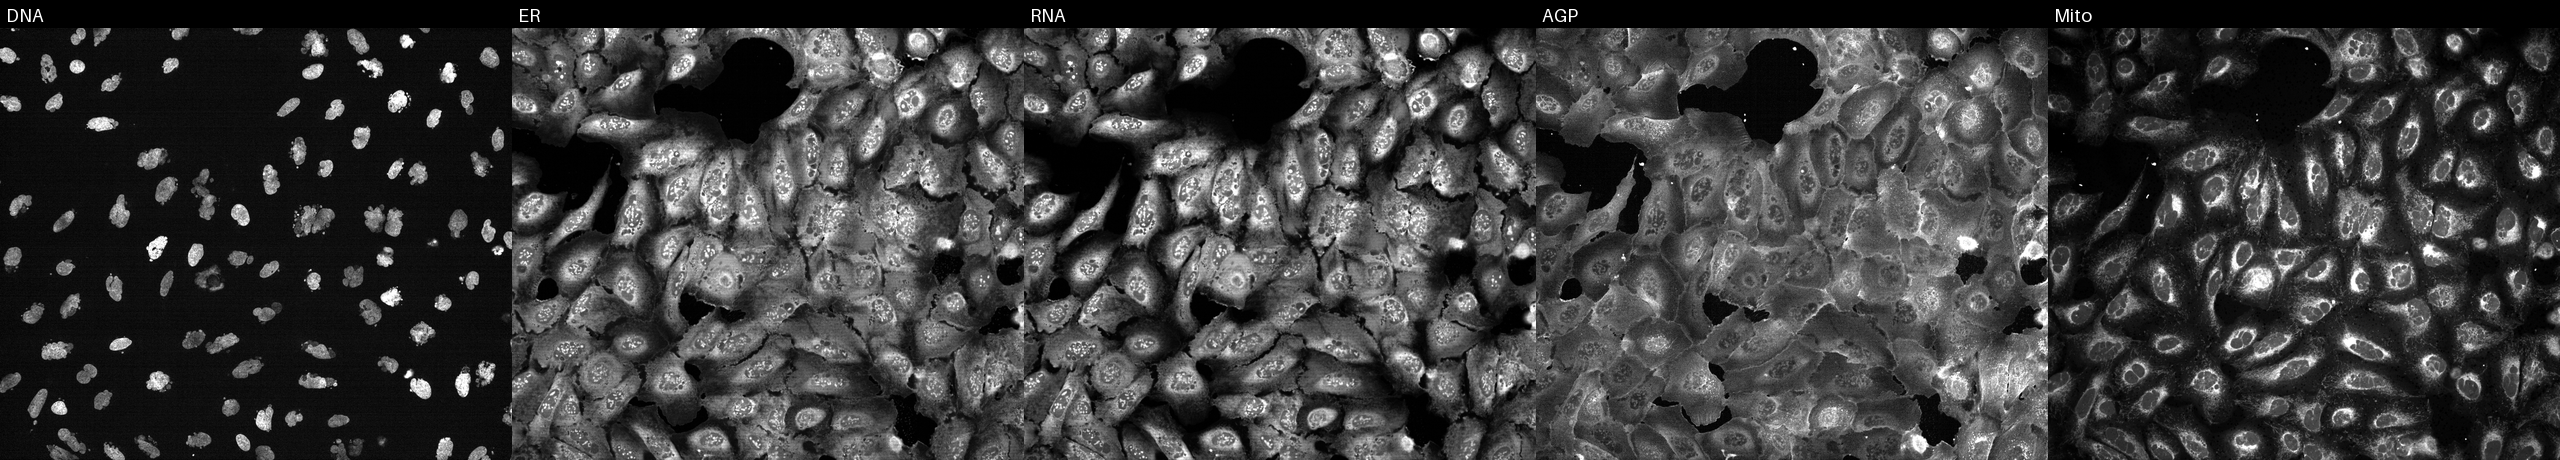
JUMP Cell Painting — CRISPR plate. U2OS cells treated with AMG900 (positive-control compound) (JUMP id JCP2022_037716). Panels show, left to right, DNA (nuclei); ER (endoplasmic reticulum); RNA (nucleoli and cytoplasmic RNA); AGP (actin cytoskeleton, Golgi, and plasma membrane); Mito (mitochondria). Source 13, plate CP-CC9-R2-02, well B01.